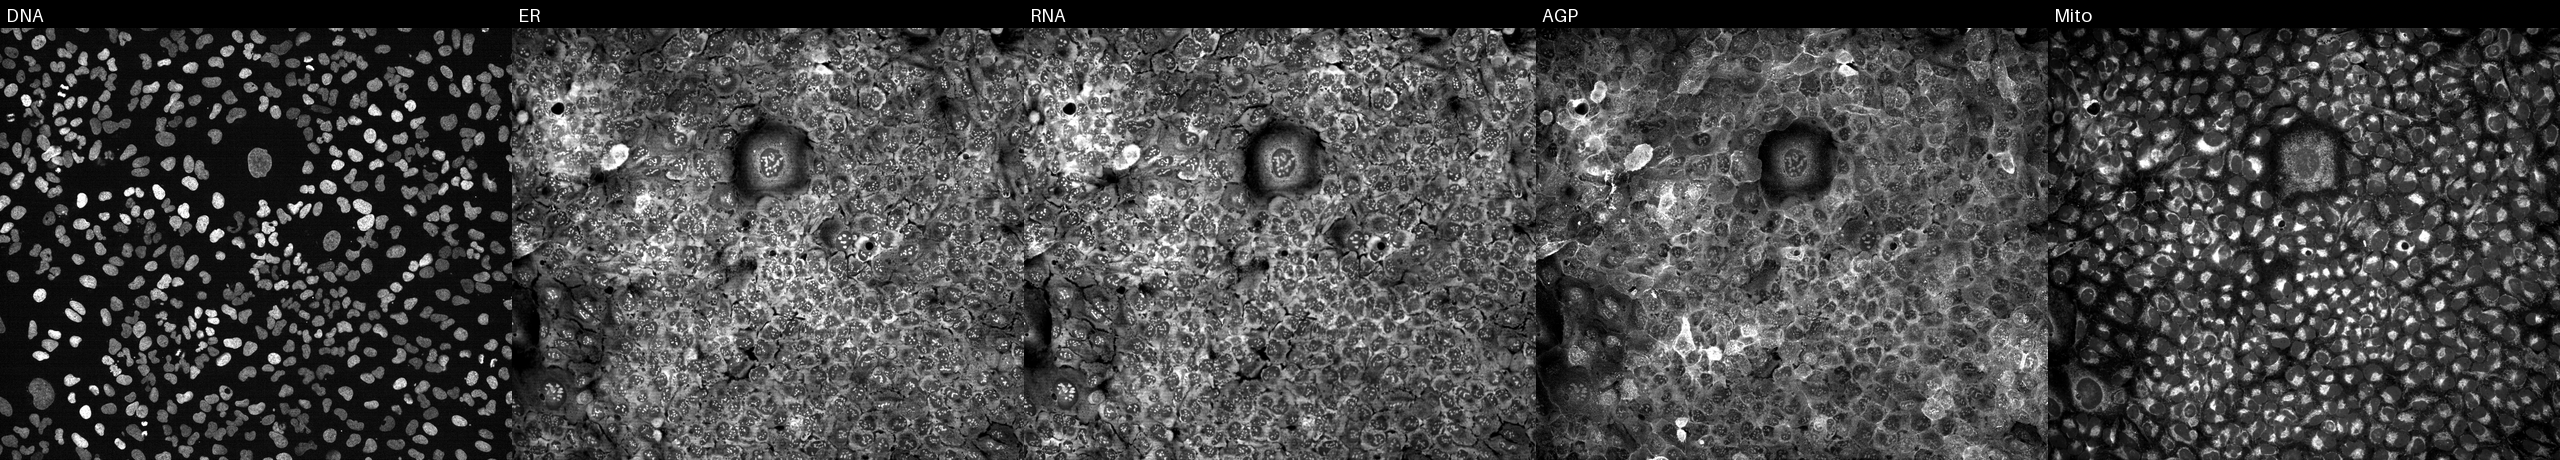
JUMP Cell Painting — CRISPR plate. U2OS cells CRISPR-edited to disrupt GAB2 (JUMP id JCP2022_802544). Panels show, left to right, DNA, ER, RNA, AGP, and Mito. Source 13, plate CP-CC9-R4-04, well F14.